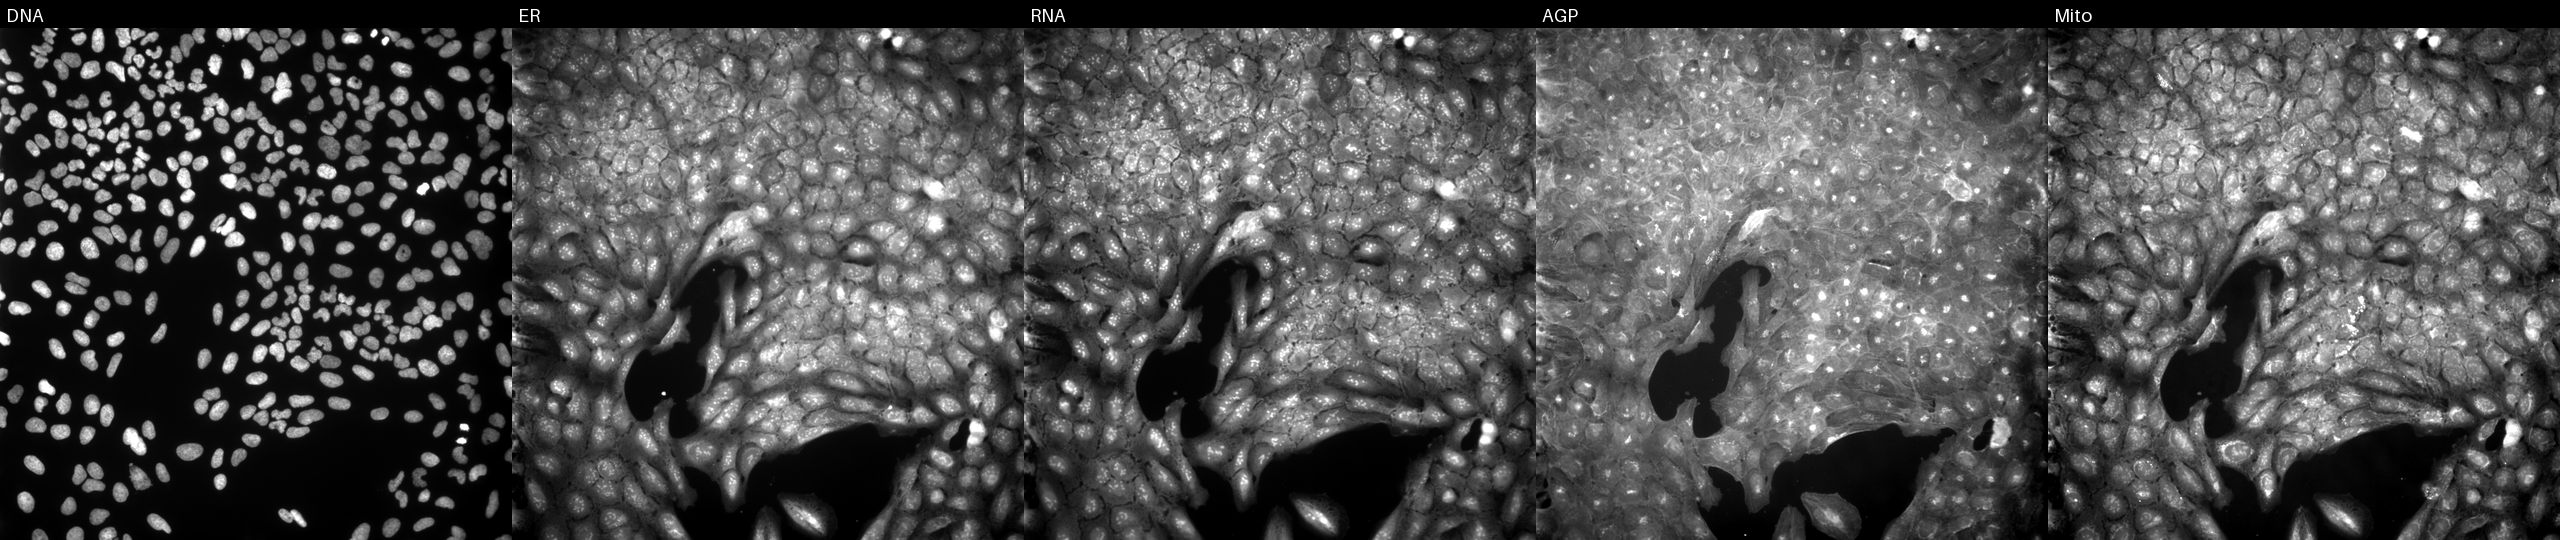
Five-channel Cell Painting image of U2OS cells treated with a small-molecule compound (InChIKey QZAUNBORRKKSHK-UHFFFAOYSA-N). Channels (left→right): DNA, ER, RNA, AGP, and Mito. Source 9, plate GR00003381, well N19.